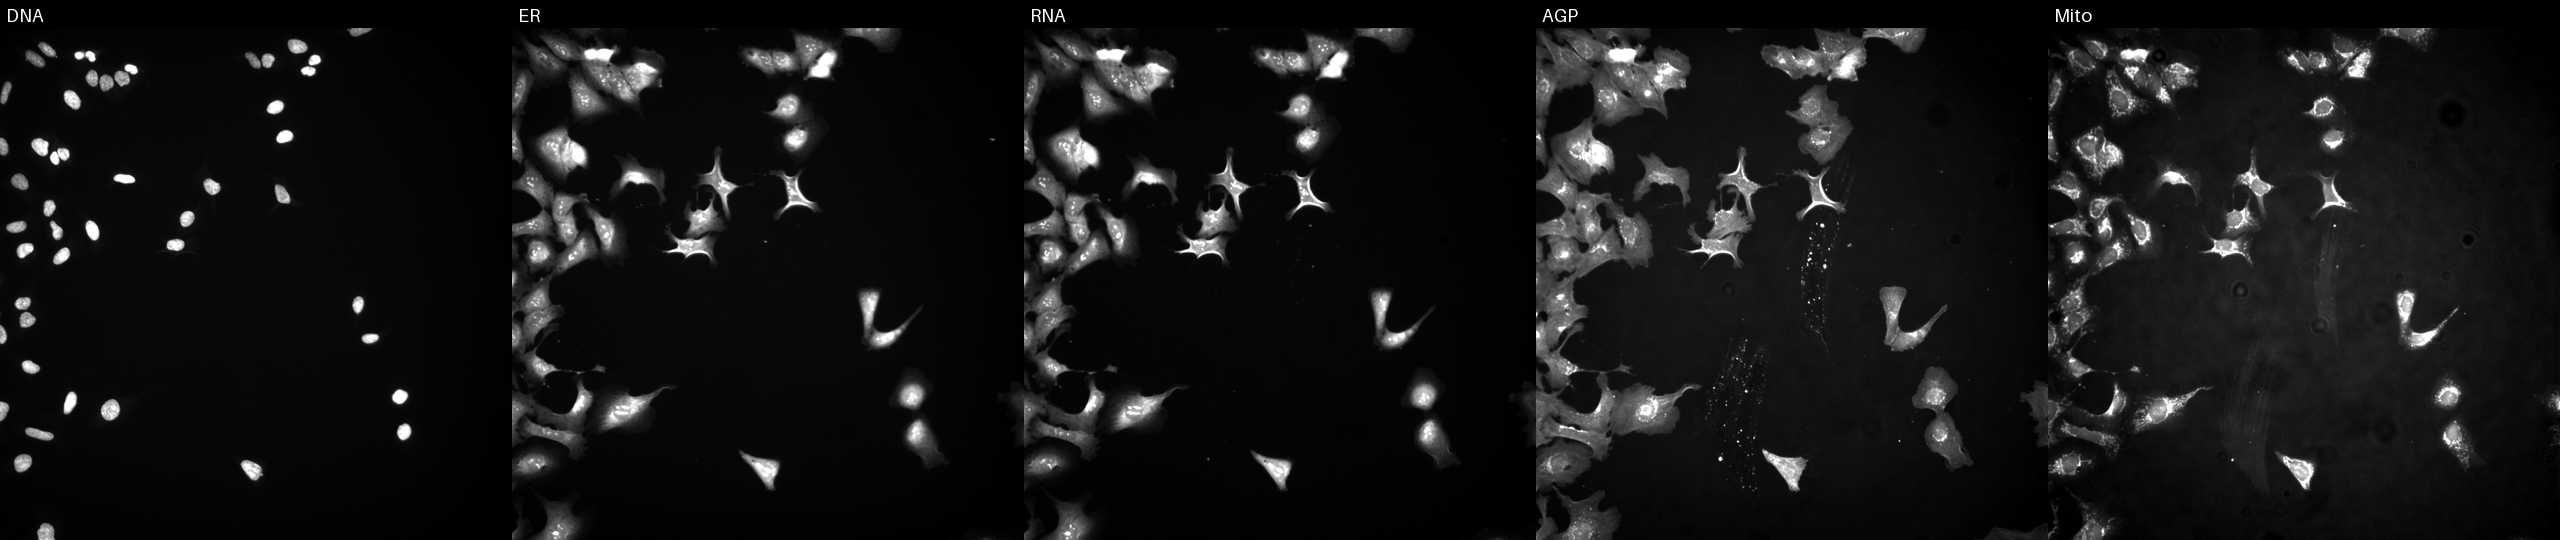
High-content fluorescence microscopy (Cell Painting). Cell line: U2OS. Perturbation: untreated (empty-well control). Channels (left→right): DNA (nuclei); ER (endoplasmic reticulum); RNA (nucleoli and cytoplasmic RNA); AGP (actin cytoskeleton, Golgi, and plasma membrane); Mito (mitochondria).